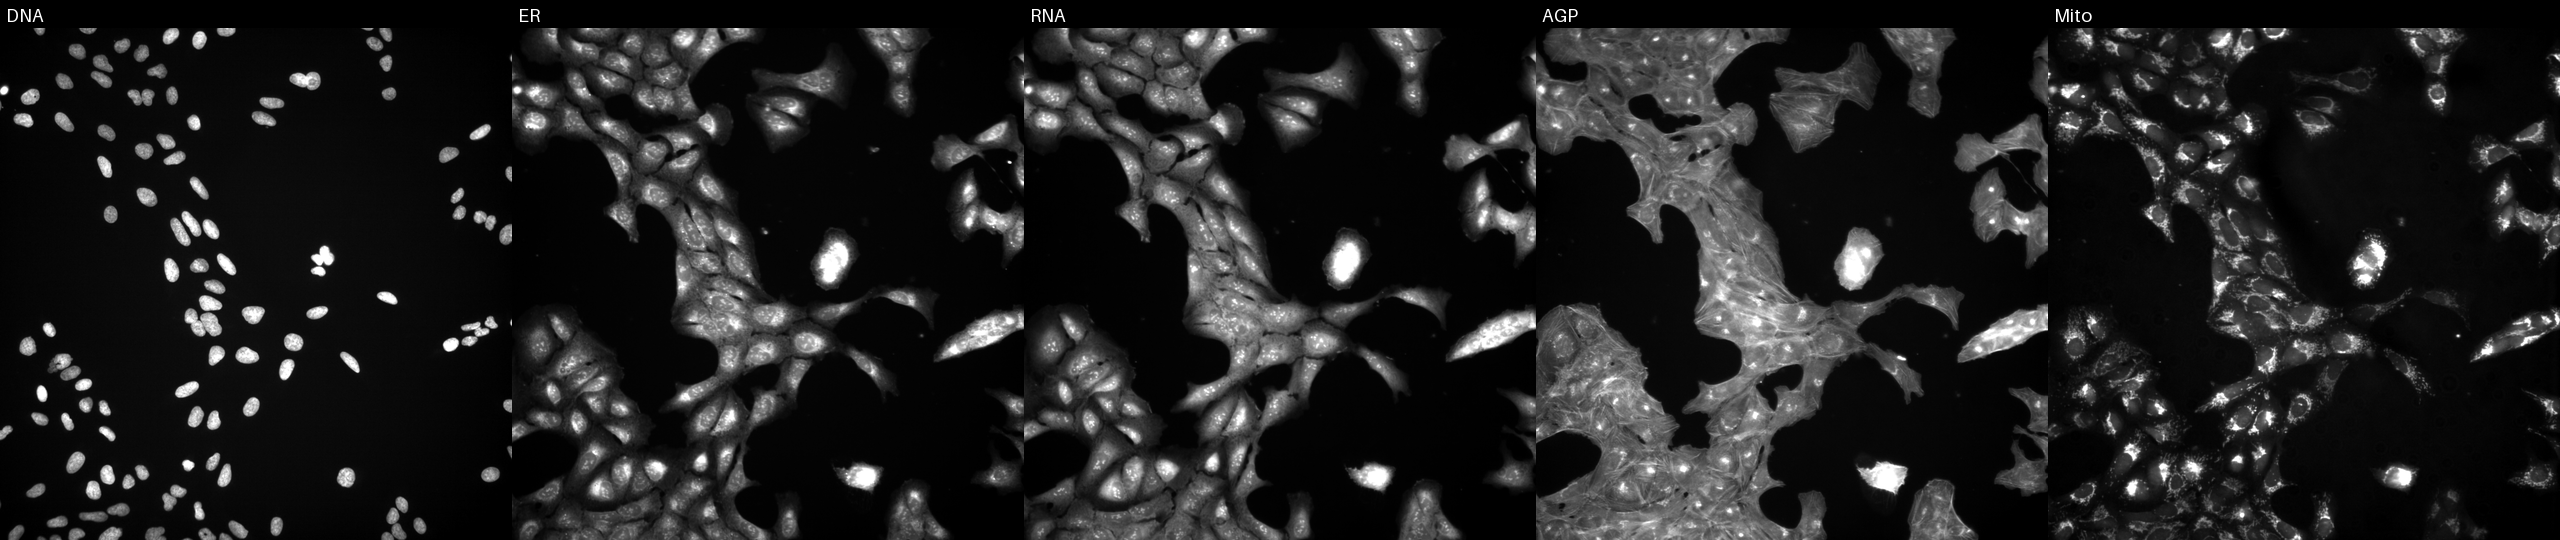
High-content fluorescence microscopy (Cell Painting). Cell line: U2OS. Perturbation: perturbed with a small-molecule compound (InChIKey NMUSYJAQQFHJEW-UHFFFAOYSA-N). From left to right: DNA (nuclei); ER (endoplasmic reticulum); RNA (nucleoli and cytoplasmic RNA); AGP (actin cytoskeleton, Golgi, and plasma membrane); Mito (mitochondria).